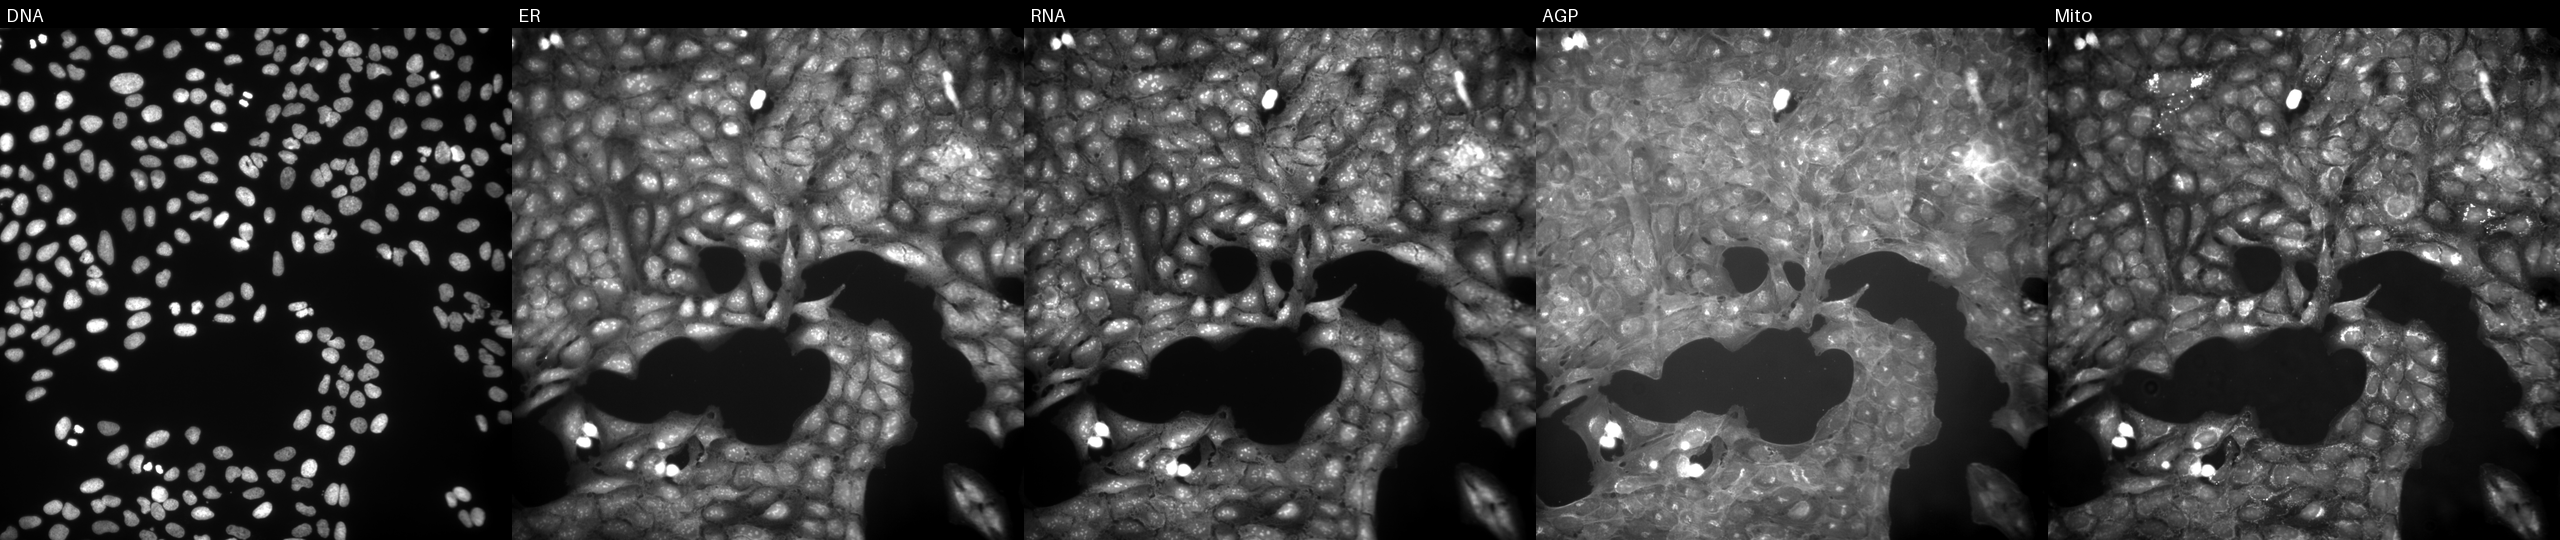
High-content fluorescence microscopy (Cell Painting). Cell line: U2OS. Perturbation: treated with DMSO vehicle only (negative control). Panels show, left to right, Hoechst 33342, concanavalin A, SYTO 14, phalloidin and WGA, MitoTracker. Source 9, plate GR00003381, well A47.